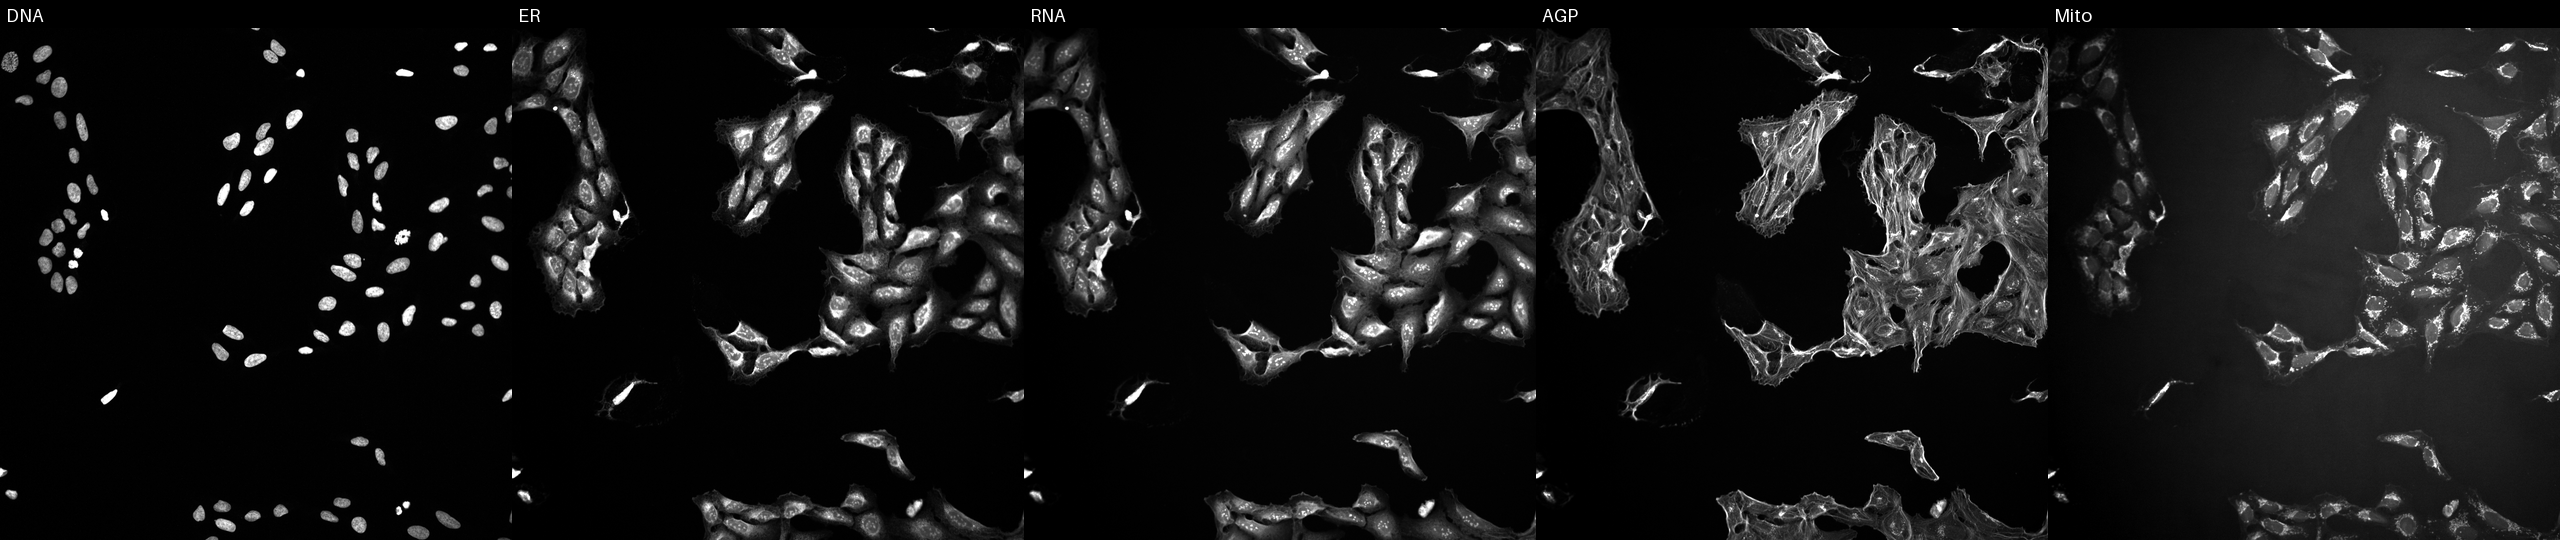
U2OS cells, Cell Painting assay, treated with DMSO vehicle only (negative control). The five panels, left to right, show DNA, ER, RNA, AGP, and Mito. Each panel is percentile-stretched 16-bit fluorescence.